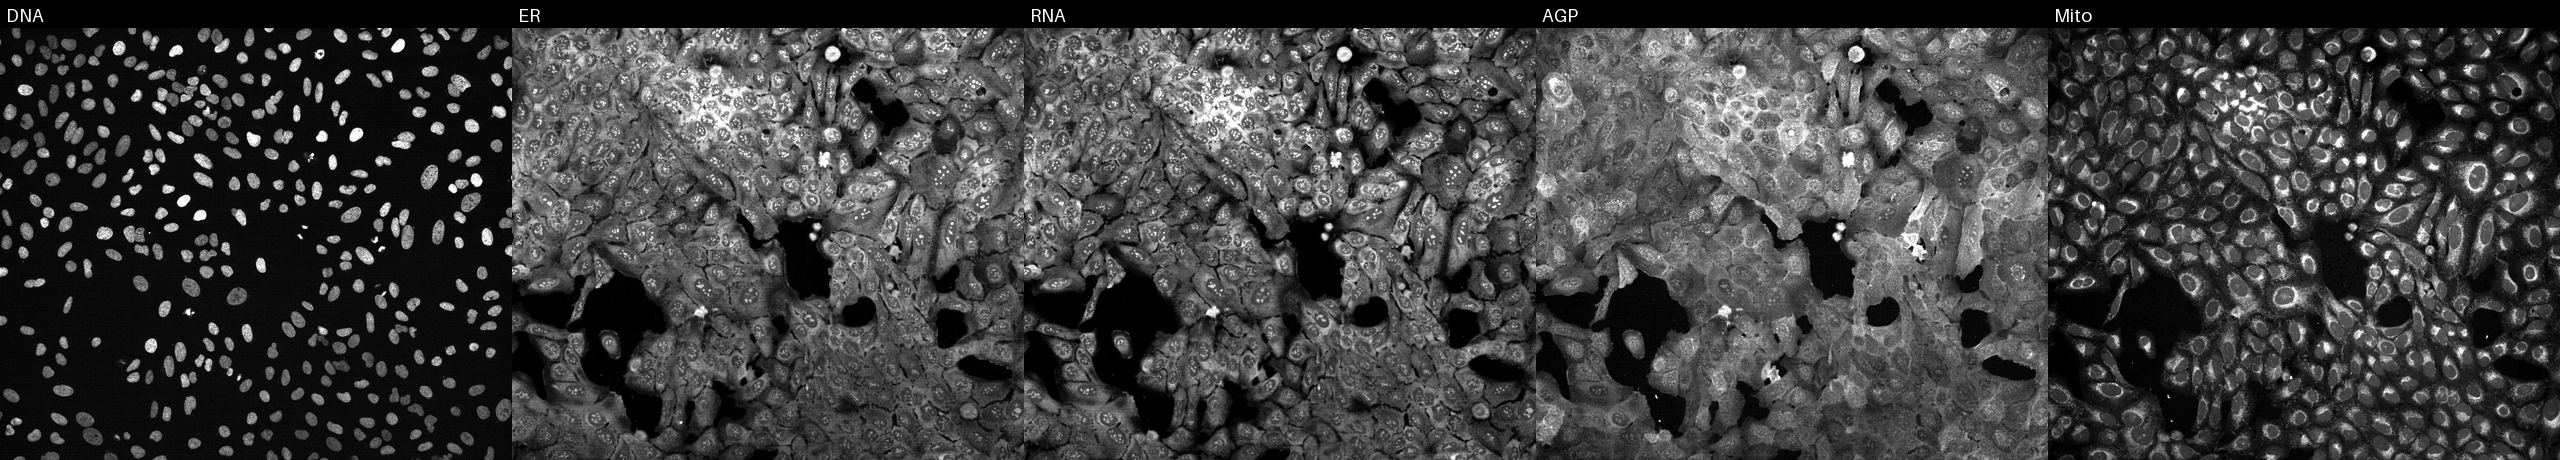
JUMP Cell Painting — CRISPR plate. U2OS cells CRISPR-edited to disrupt DDAH2. Channels (left→right): Hoechst 33342, concanavalin A, SYTO 14, phalloidin and WGA, MitoTracker. Source 13, plate CP-CC9-R2-02, well N05.